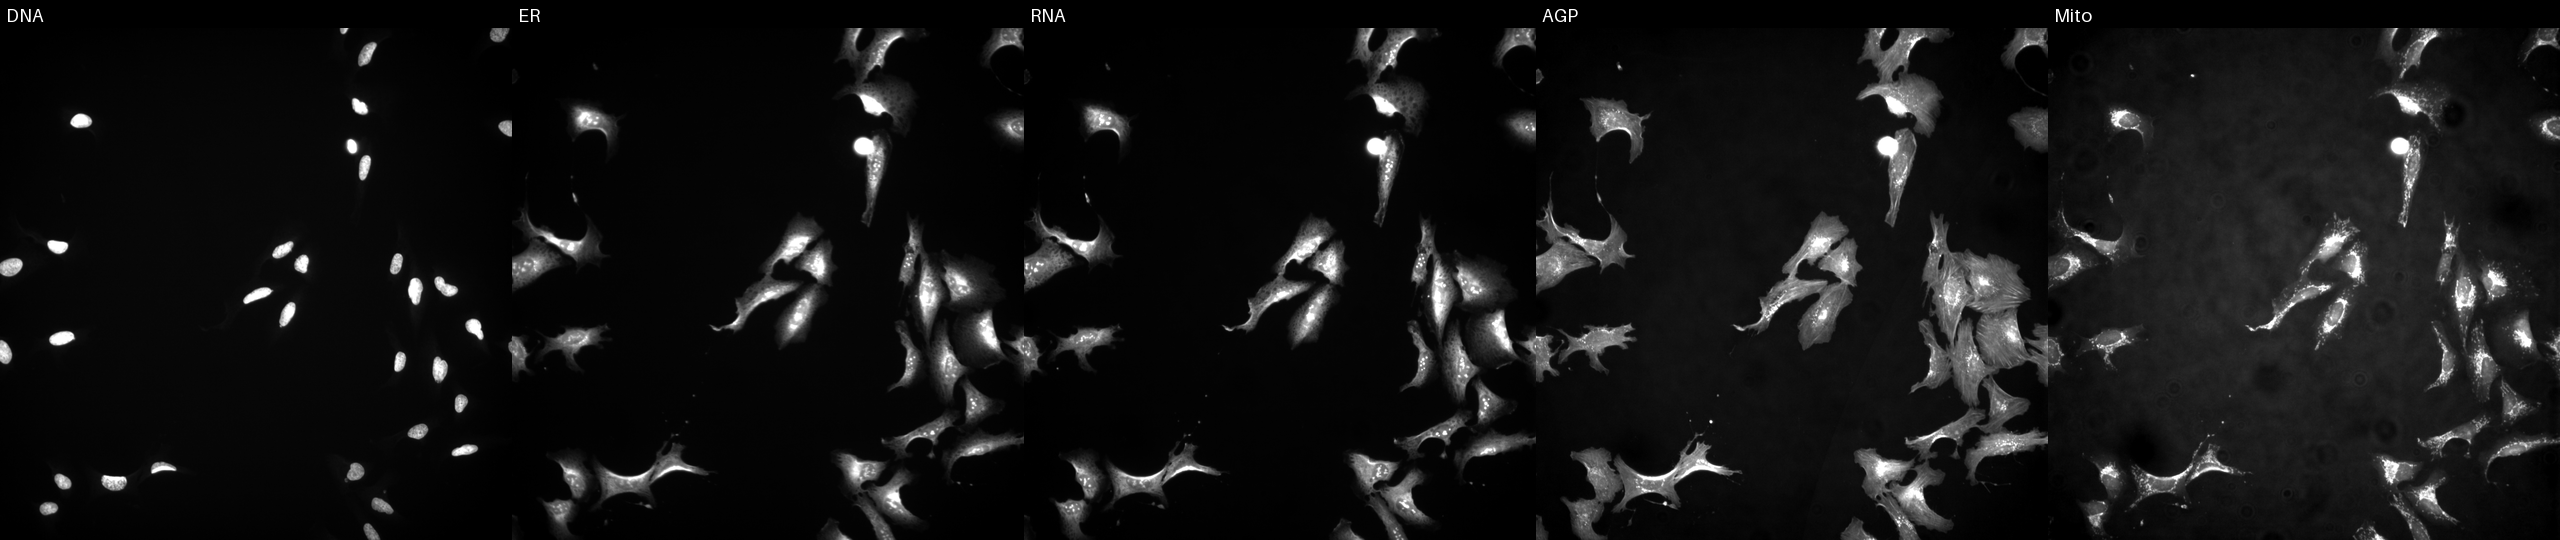
This image strip shows the five Cell Painting channels for a single field of U2OS cells with PNKP overexpressed (ORF). The five panels, left to right, show DNA (nuclei); ER (endoplasmic reticulum); RNA (nucleoli and cytoplasmic RNA); AGP (actin cytoskeleton, Golgi, and plasma membrane); Mito (mitochondria).